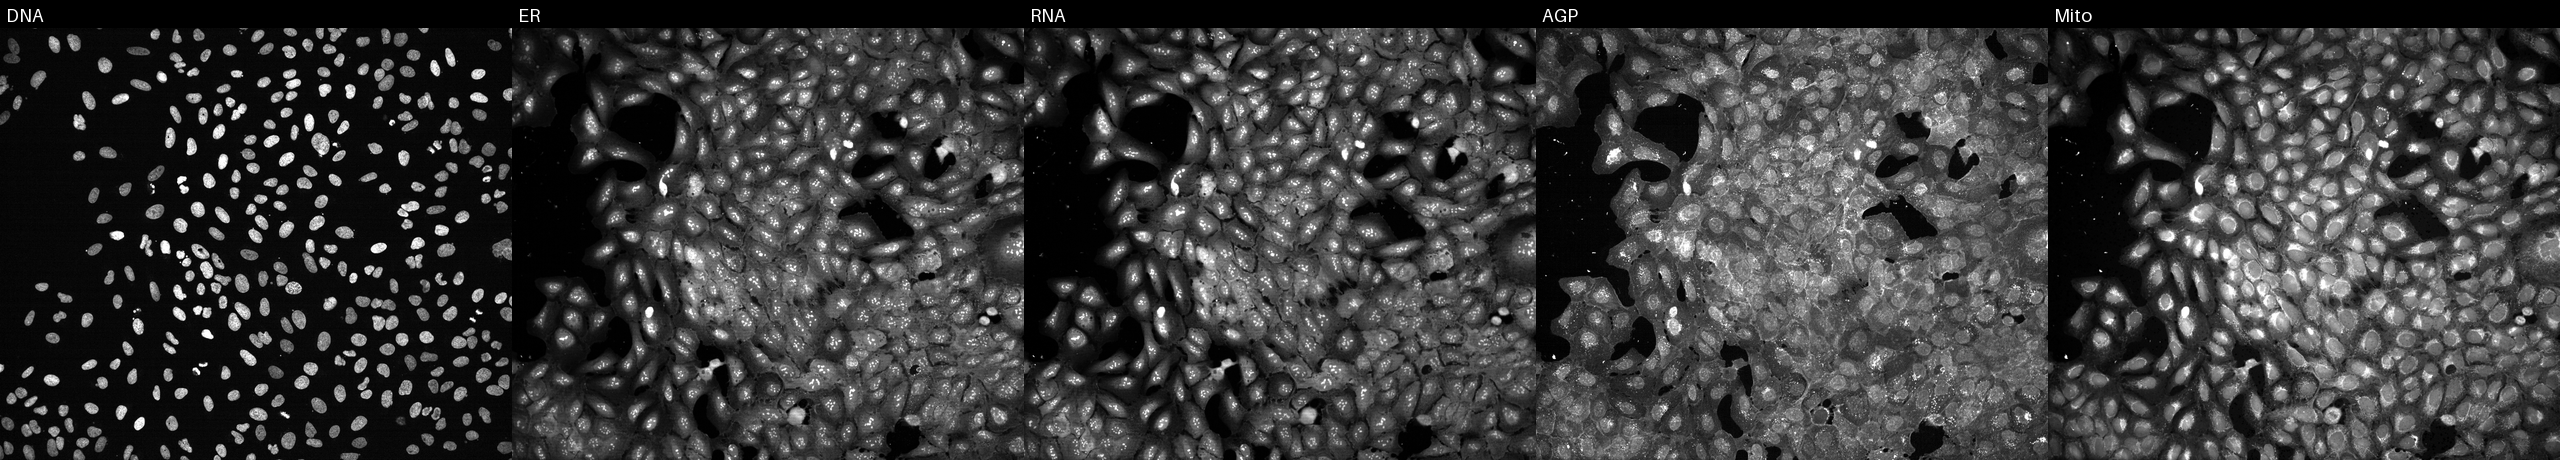
This image strip shows the five Cell Painting channels for a single field of U2OS cells with HMGCS1 knocked out by CRISPR (JUMP id JCP2022_803149). The five panels, left to right, show DNA, ER, RNA, AGP, and Mito.